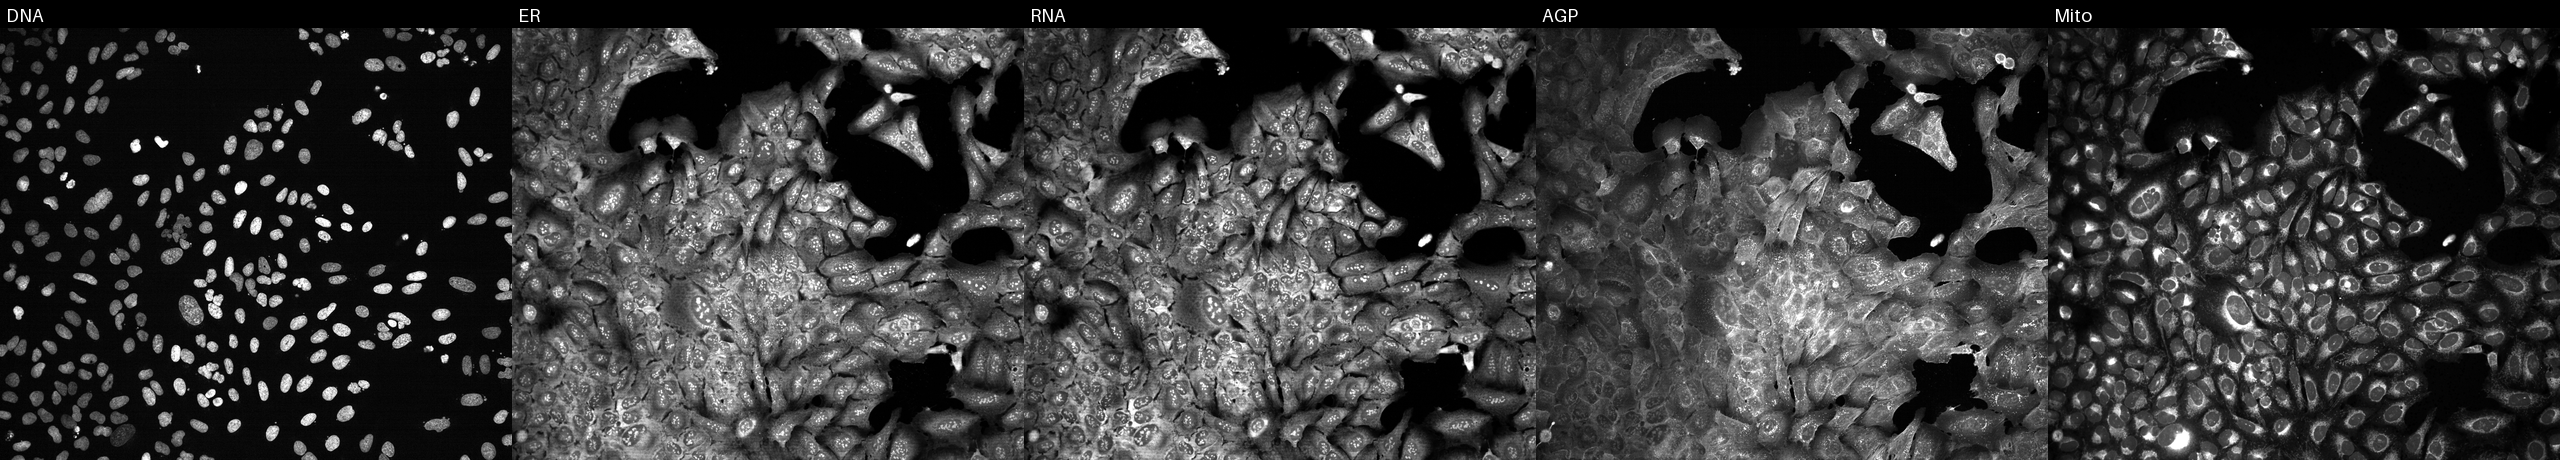
Five-channel Cell Painting image of U2OS cells following CRISPR knockout of MMP24. Panels show, left to right, DNA, ER, RNA, AGP, and Mito.